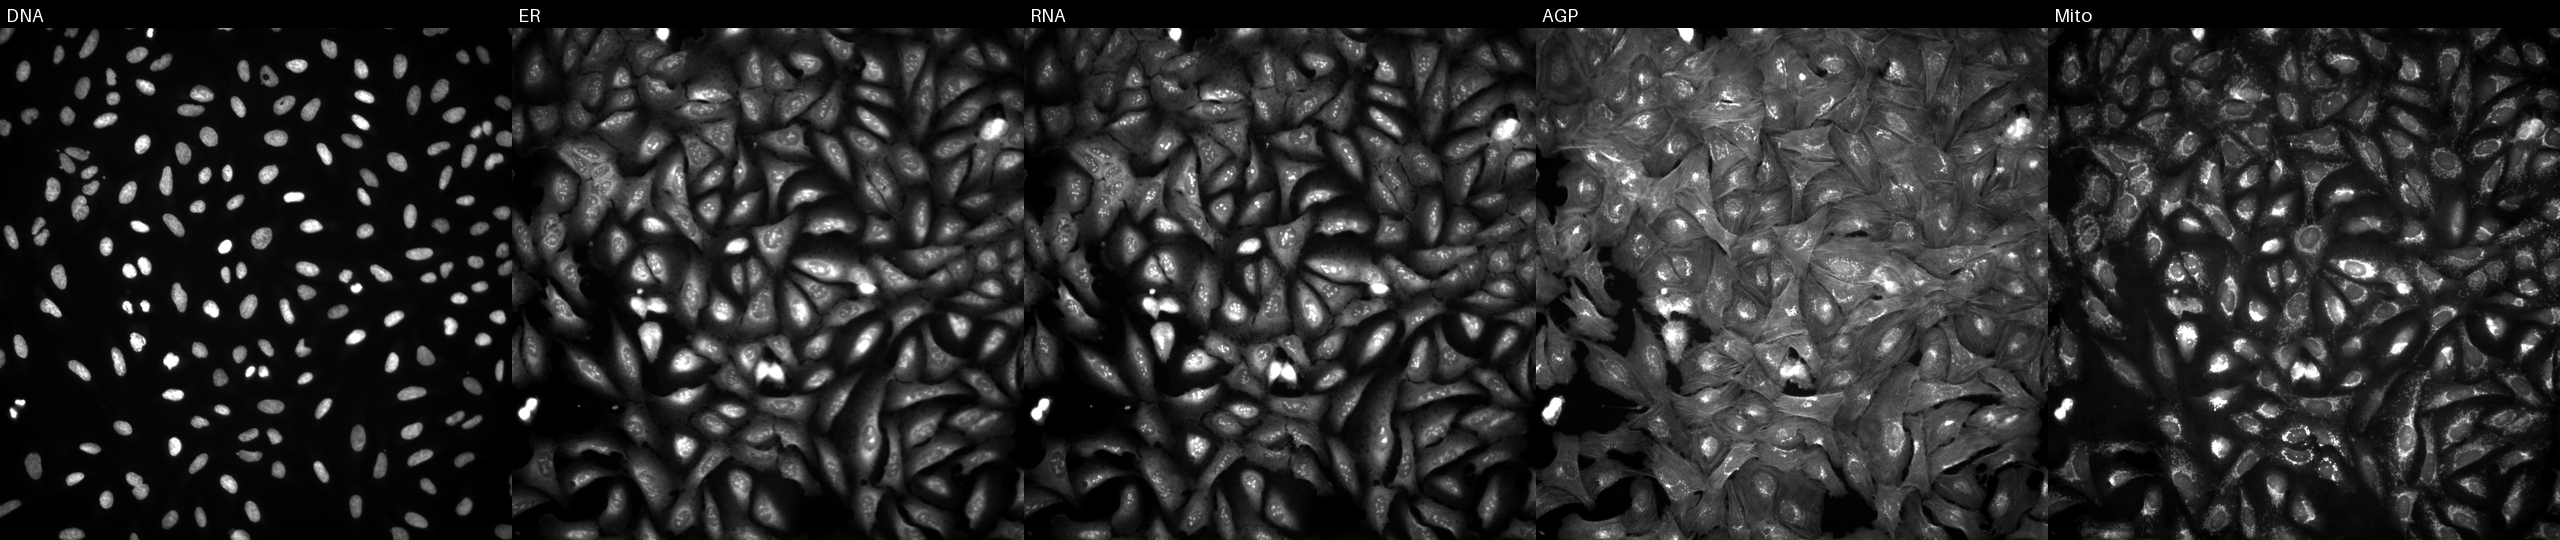
This image strip shows the five Cell Painting channels for a single field of U2OS cells with RPP40 overexpressed (ORF) (JUMP id JCP2022_910771). The five panels, left to right, show Hoechst 33342, concanavalin A, SYTO 14, phalloidin and WGA, MitoTracker.